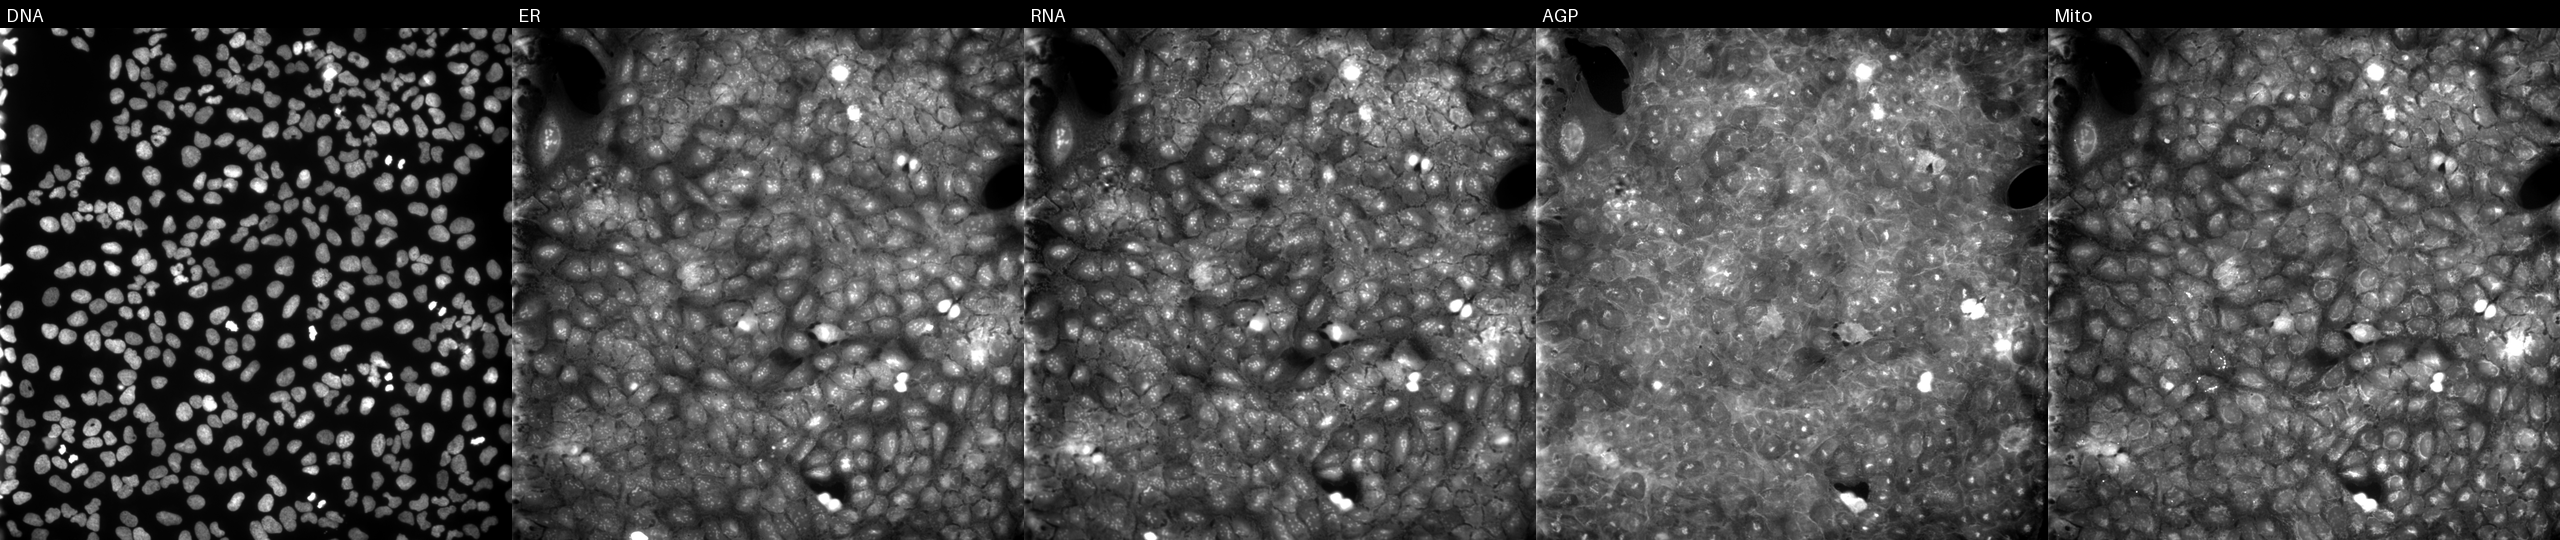
High-content fluorescence microscopy (Cell Painting). Cell line: U2OS. Perturbation: perturbed with a small-molecule compound (InChIKey WJJCHEFTTVHORZ-UHFFFAOYSA-N) [SMILES: O=[N+]([O-])c1ccc(N=c2cccc[nH]2)c([N+](=O)[O-])c1] (JUMP id JCP2022_099154). Panels show, left to right, DNA (nuclei); ER (endoplasmic reticulum); RNA (nucleoli and cytoplasmic RNA); AGP (actin cytoskeleton, Golgi, and plasma membrane); Mito (mitochondria).